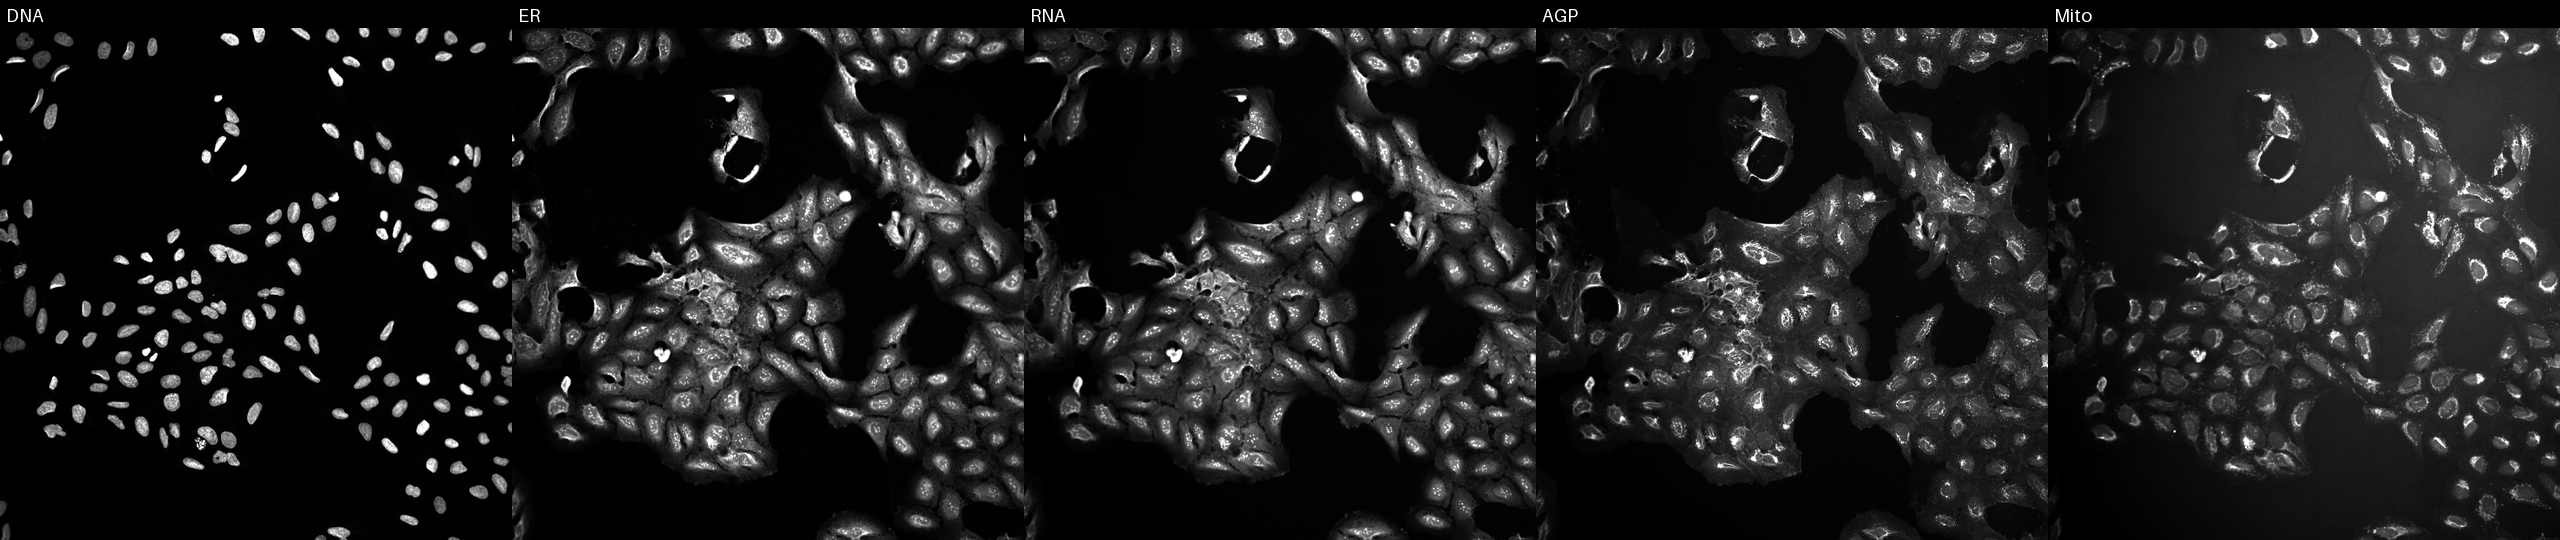
Five-channel Cell Painting image of U2OS cells treated with DMSO vehicle only (negative control) (JUMP id JCP2022_033924). Panels show, left to right, DNA, ER, RNA, AGP, and Mito.